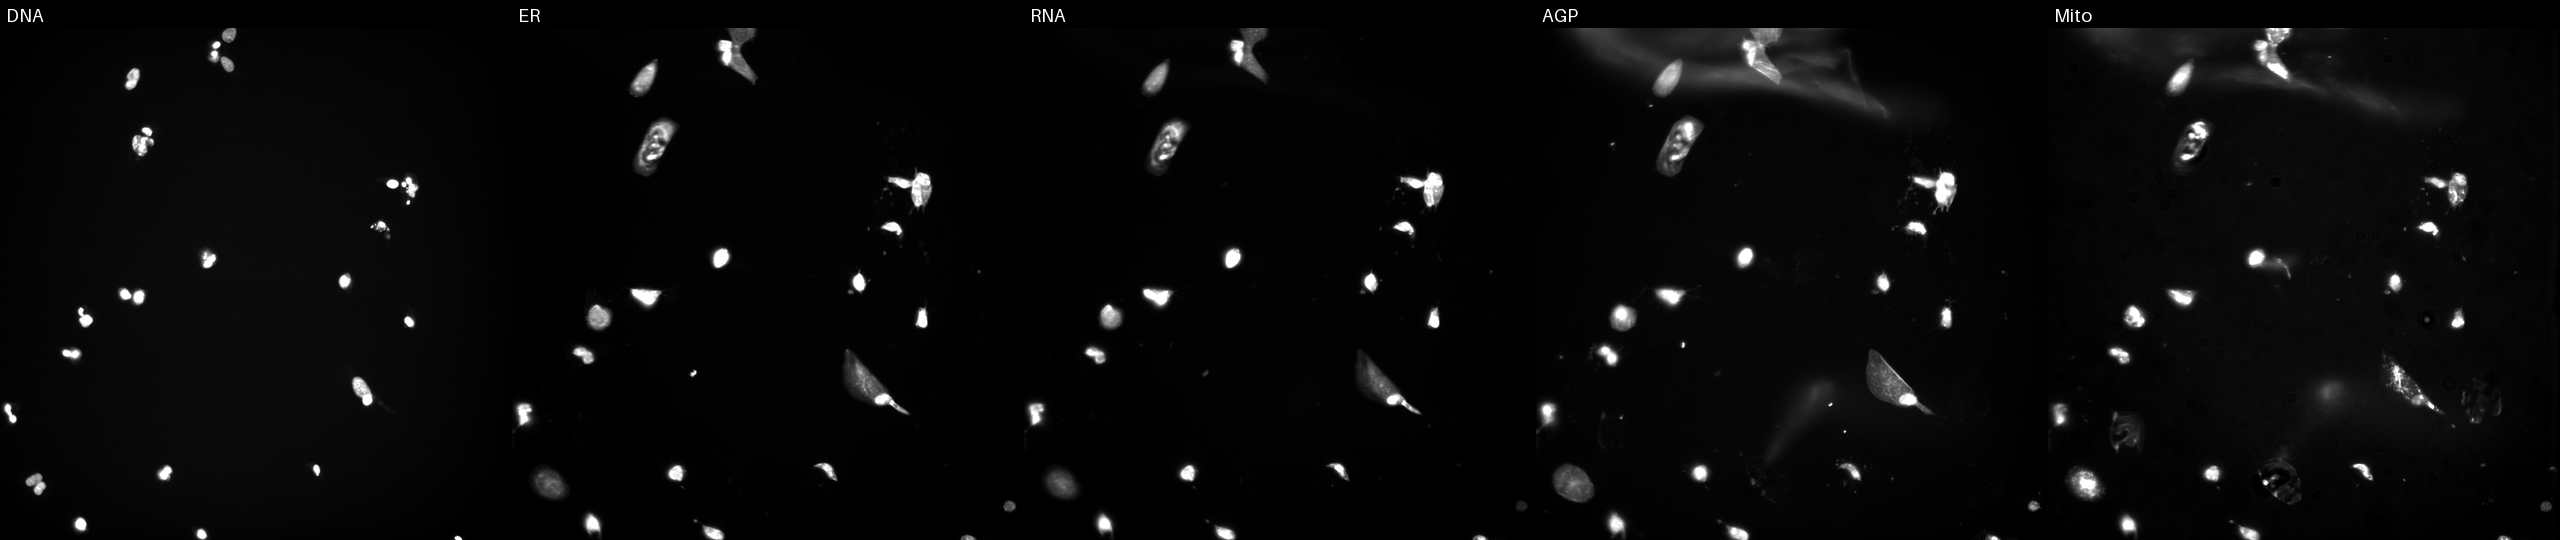
U2OS cells, Cell Painting assay, perturbed with a small-molecule compound (InChIKey HGMSUJCQIUFZBJ-UHFFFAOYSA-N). Panels show, left to right, DNA (nuclei); ER (endoplasmic reticulum); RNA (nucleoli and cytoplasmic RNA); AGP (actin cytoskeleton, Golgi, and plasma membrane); Mito (mitochondria). Each panel is percentile-stretched 16-bit fluorescence.